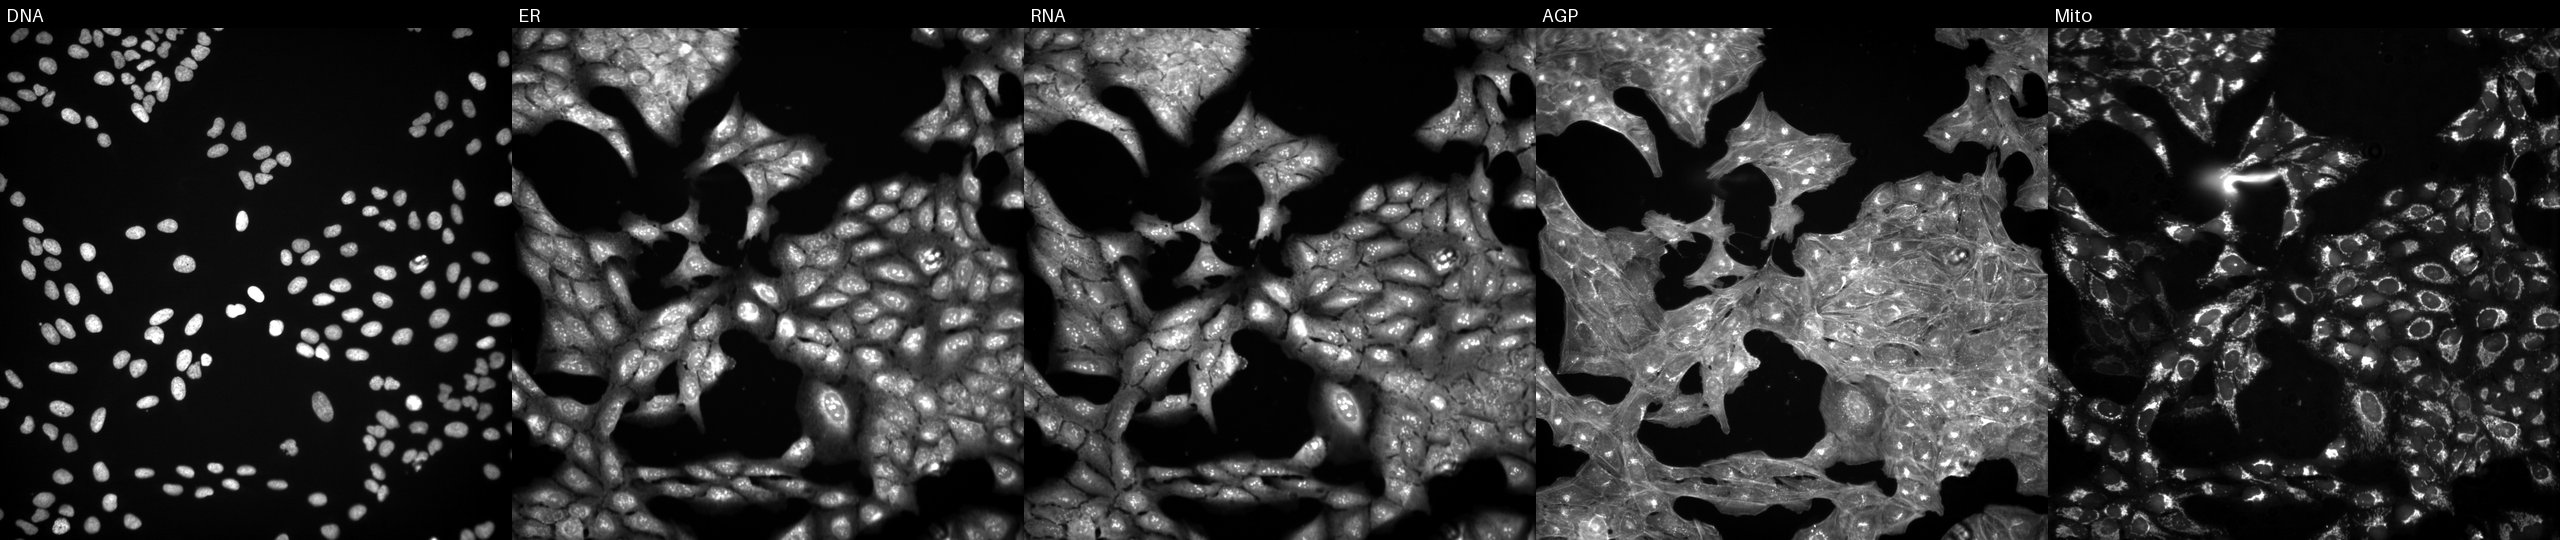
High-content fluorescence microscopy (Cell Painting). Cell line: U2OS. Perturbation: exposed to the positive-control compound aloxistatin (JUMP id JCP2022_085227). The five panels, left to right, show DNA (nuclei); ER (endoplasmic reticulum); RNA (nucleoli and cytoplasmic RNA); AGP (actin cytoskeleton, Golgi, and plasma membrane); Mito (mitochondria).